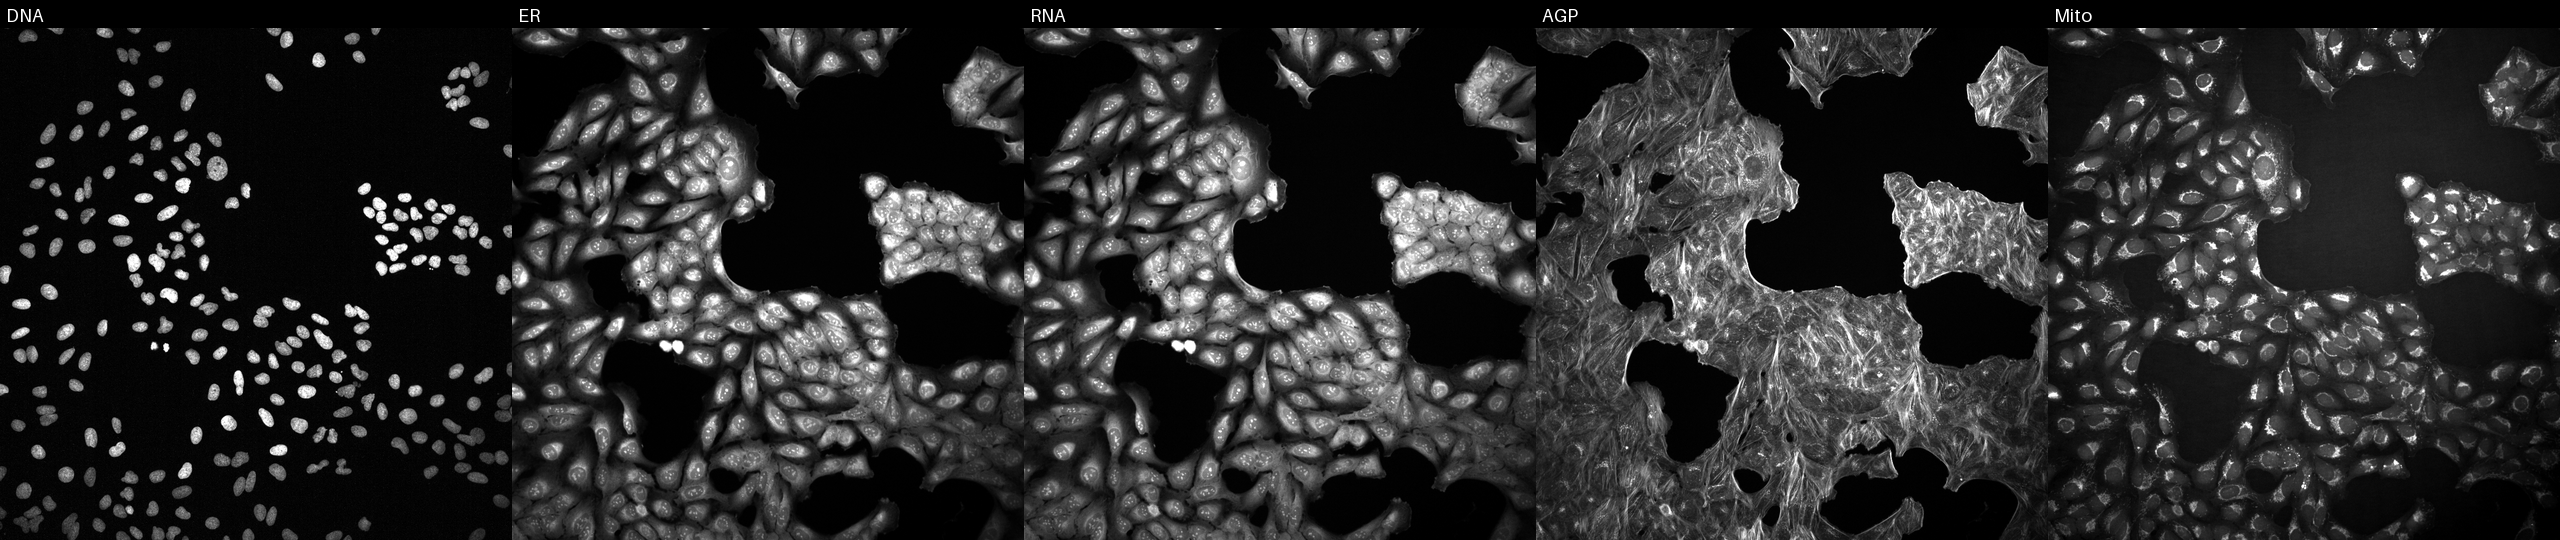
High-content fluorescence microscopy (Cell Painting). Cell line: U2OS. Perturbation: treated with a small-molecule compound (InChIKey GDXKSMNNDKYNMK-UHFFFAOYSA-N). The five panels, left to right, show DNA (nuclei); ER (endoplasmic reticulum); RNA (nucleoli and cytoplasmic RNA); AGP (actin cytoskeleton, Golgi, and plasma membrane); Mito (mitochondria).